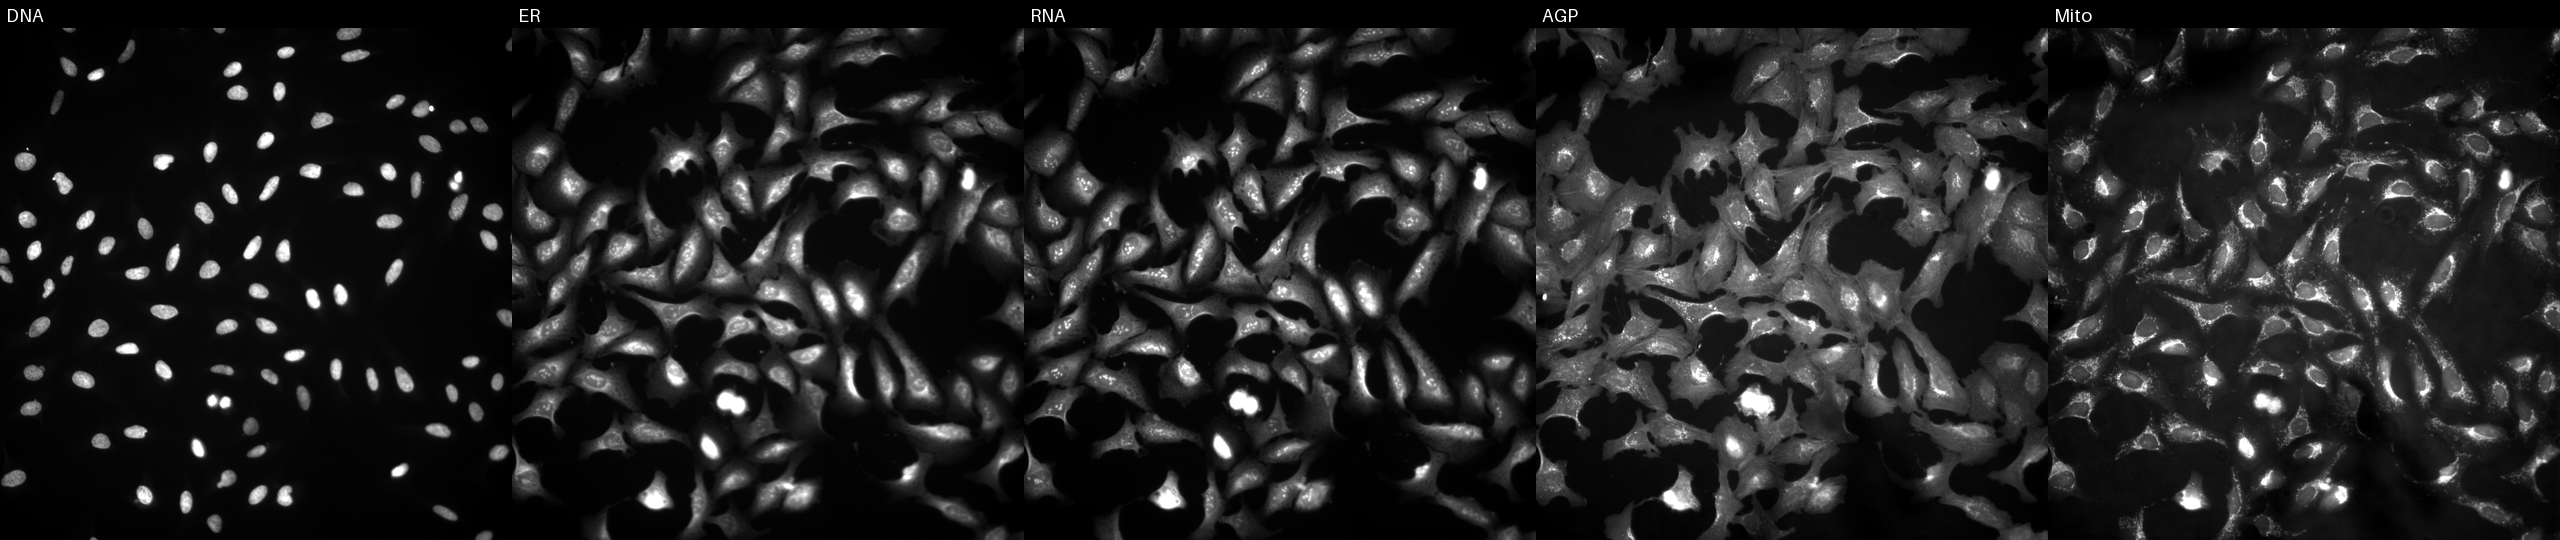
Five-channel Cell Painting image of U2OS cells expressing eGFP (ORF positive control). From left to right: Hoechst 33342, concanavalin A, SYTO 14, phalloidin and WGA, MitoTracker.